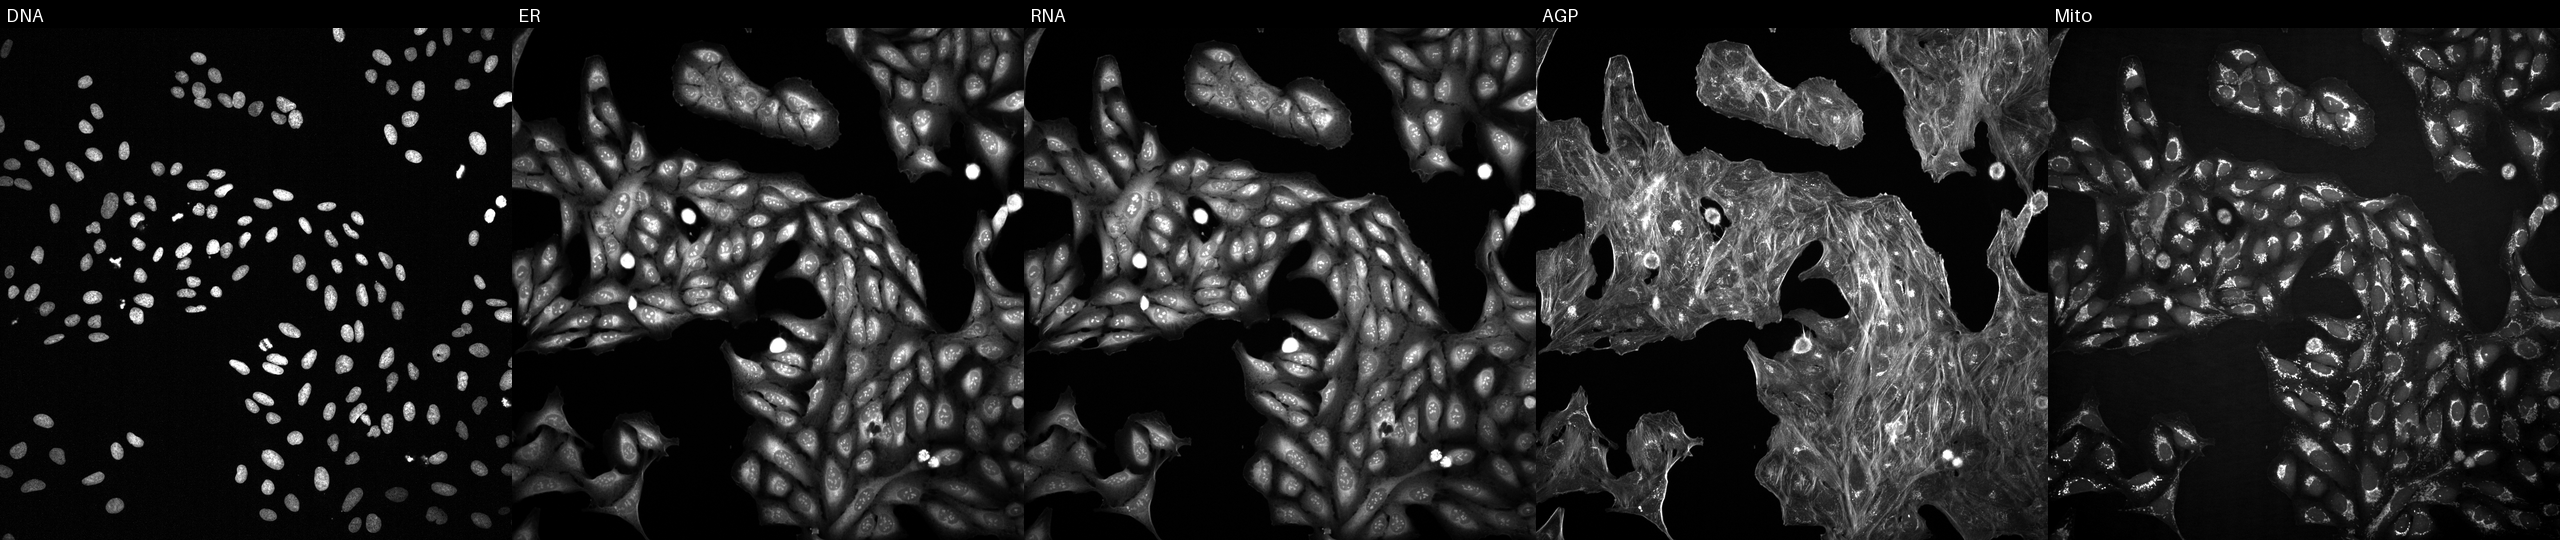
U2OS cells, Cell Painting assay, exposed to a small-molecule compound (JUMP id JCP2022_057862). Channels (left→right): Hoechst 33342, concanavalin A, SYTO 14, phalloidin and WGA, MitoTracker. Each panel is percentile-stretched 16-bit fluorescence. Source 2, plate 1053601763, well G09.